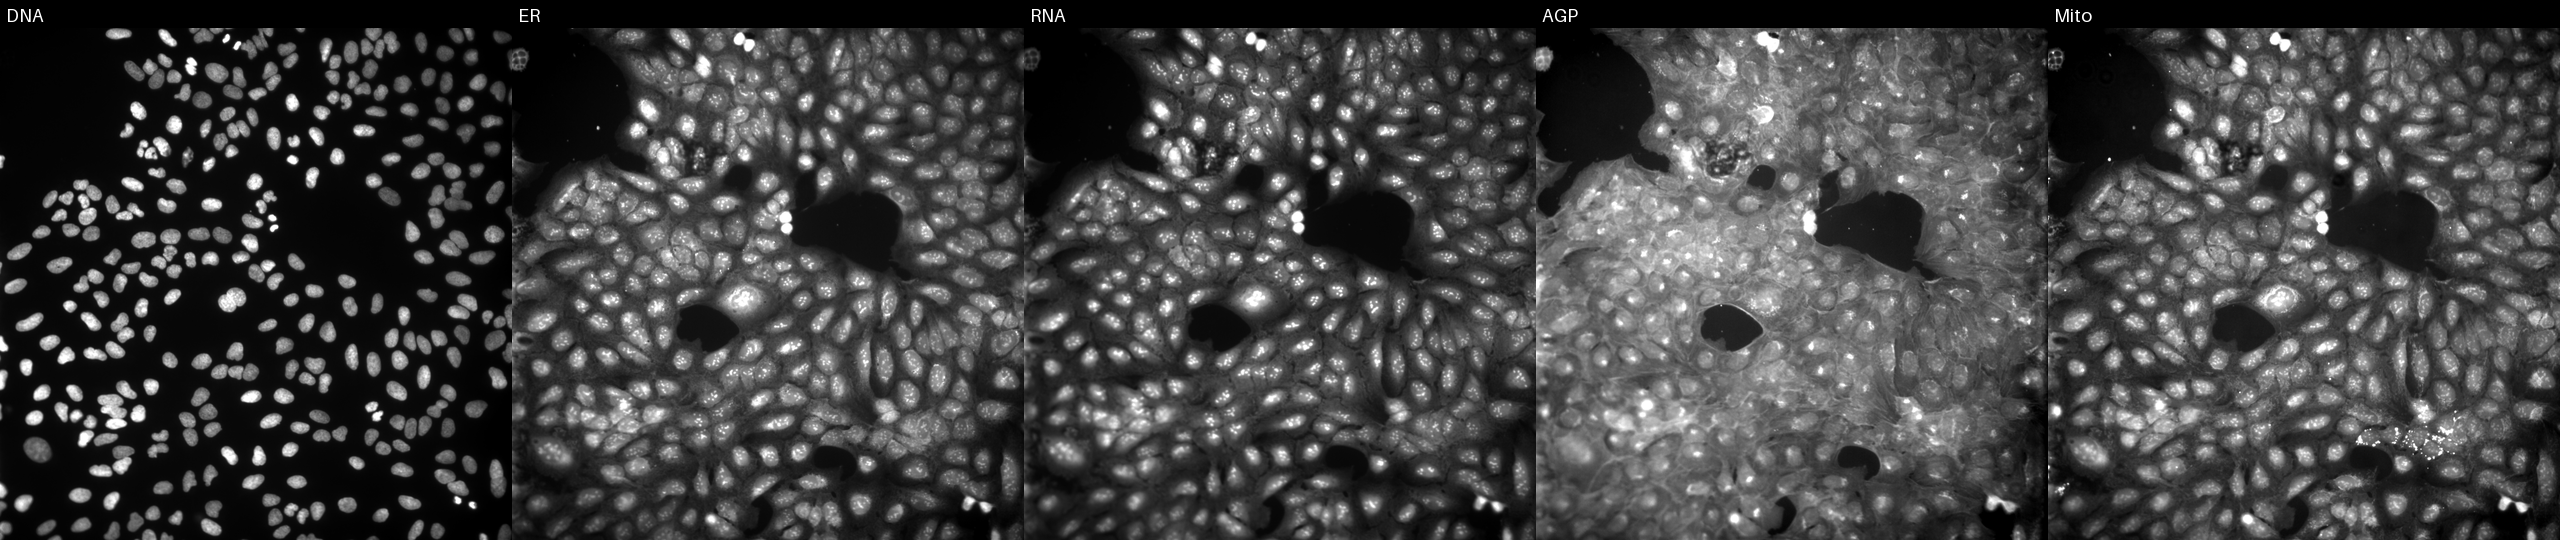
High-content fluorescence microscopy (Cell Painting). Cell line: U2OS. Perturbation: exposed to a small-molecule compound (InChIKey FSYNNNKSXPSBQQ-UHFFFAOYSA-N) (JUMP id JCP2022_022740). Panels show, left to right, Hoechst 33342, concanavalin A, SYTO 14, phalloidin and WGA, MitoTracker.